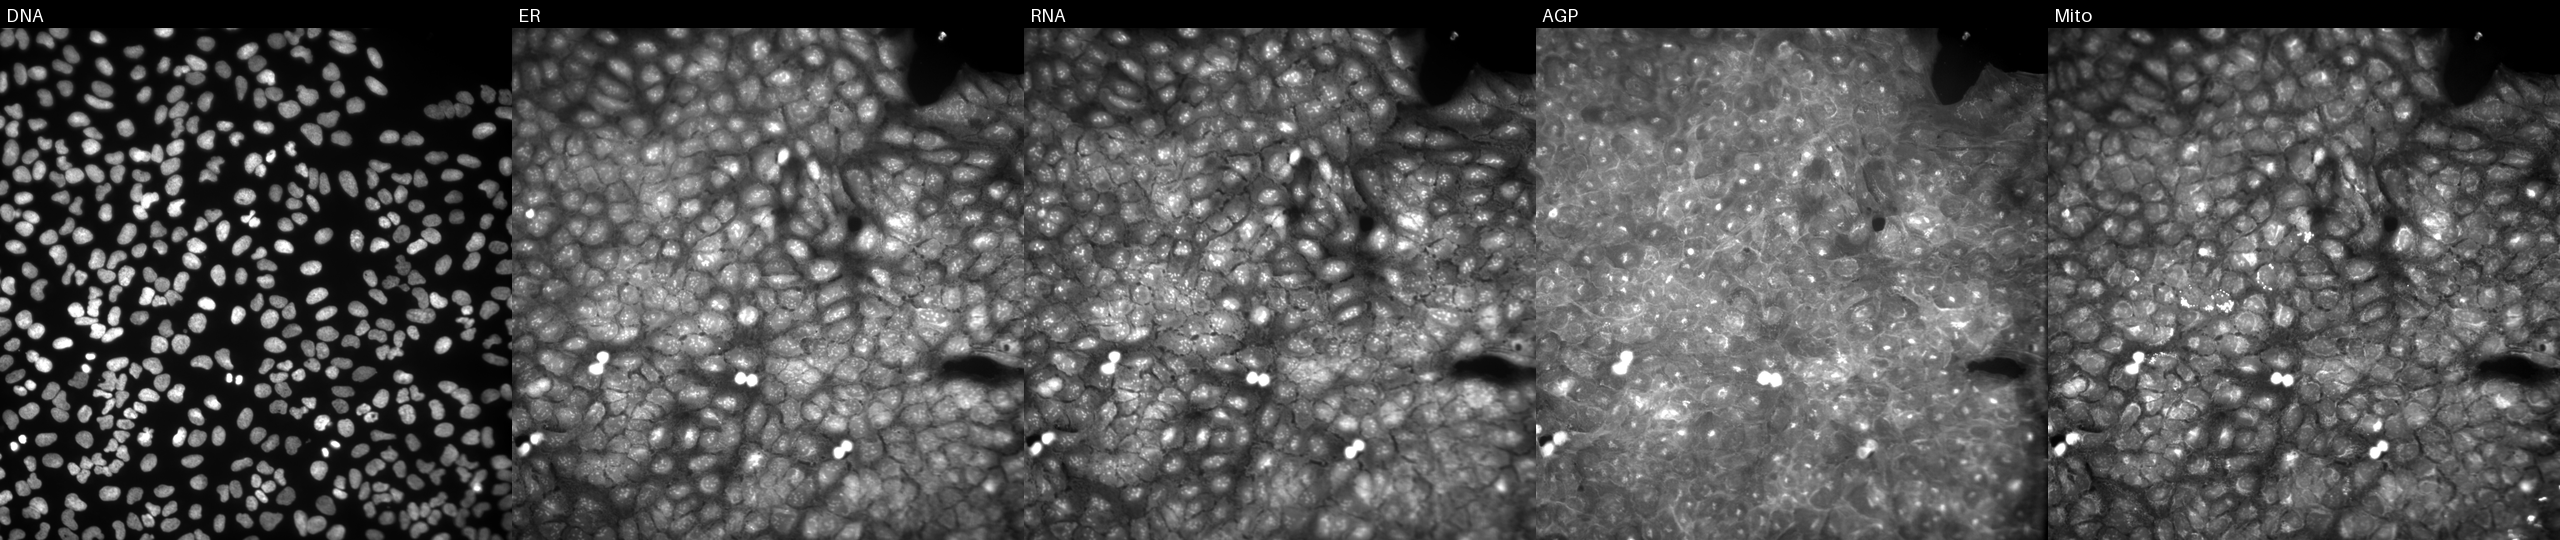
High-content fluorescence microscopy (Cell Painting). Cell line: U2OS. Perturbation: perturbed with a small-molecule compound [SMILES: COc1ccc2c(c1)c(C(=O)CN(C)C)c(C)n2C]. From left to right: Hoechst 33342, concanavalin A, SYTO 14, phalloidin and WGA, MitoTracker.